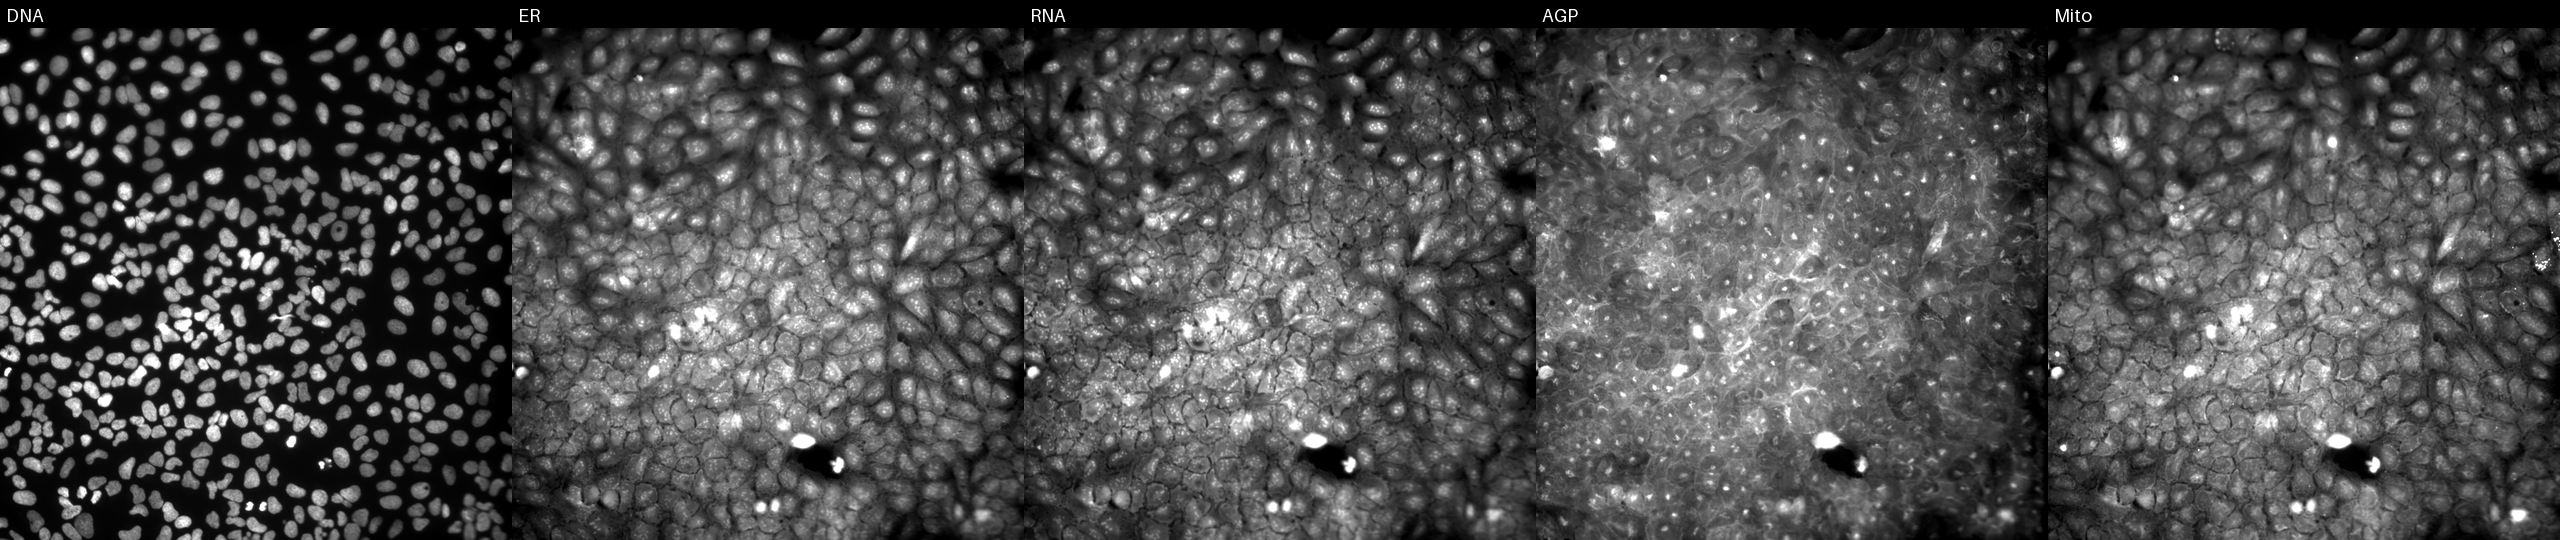
Five-channel Cell Painting image of U2OS cells exposed to a small-molecule compound (InChIKey USFUOCQCDFSRIO-UHFFFAOYSA-N). From left to right: Hoechst 33342, concanavalin A, SYTO 14, phalloidin and WGA, MitoTracker. Source 9, plate GR00003381, well AB39.